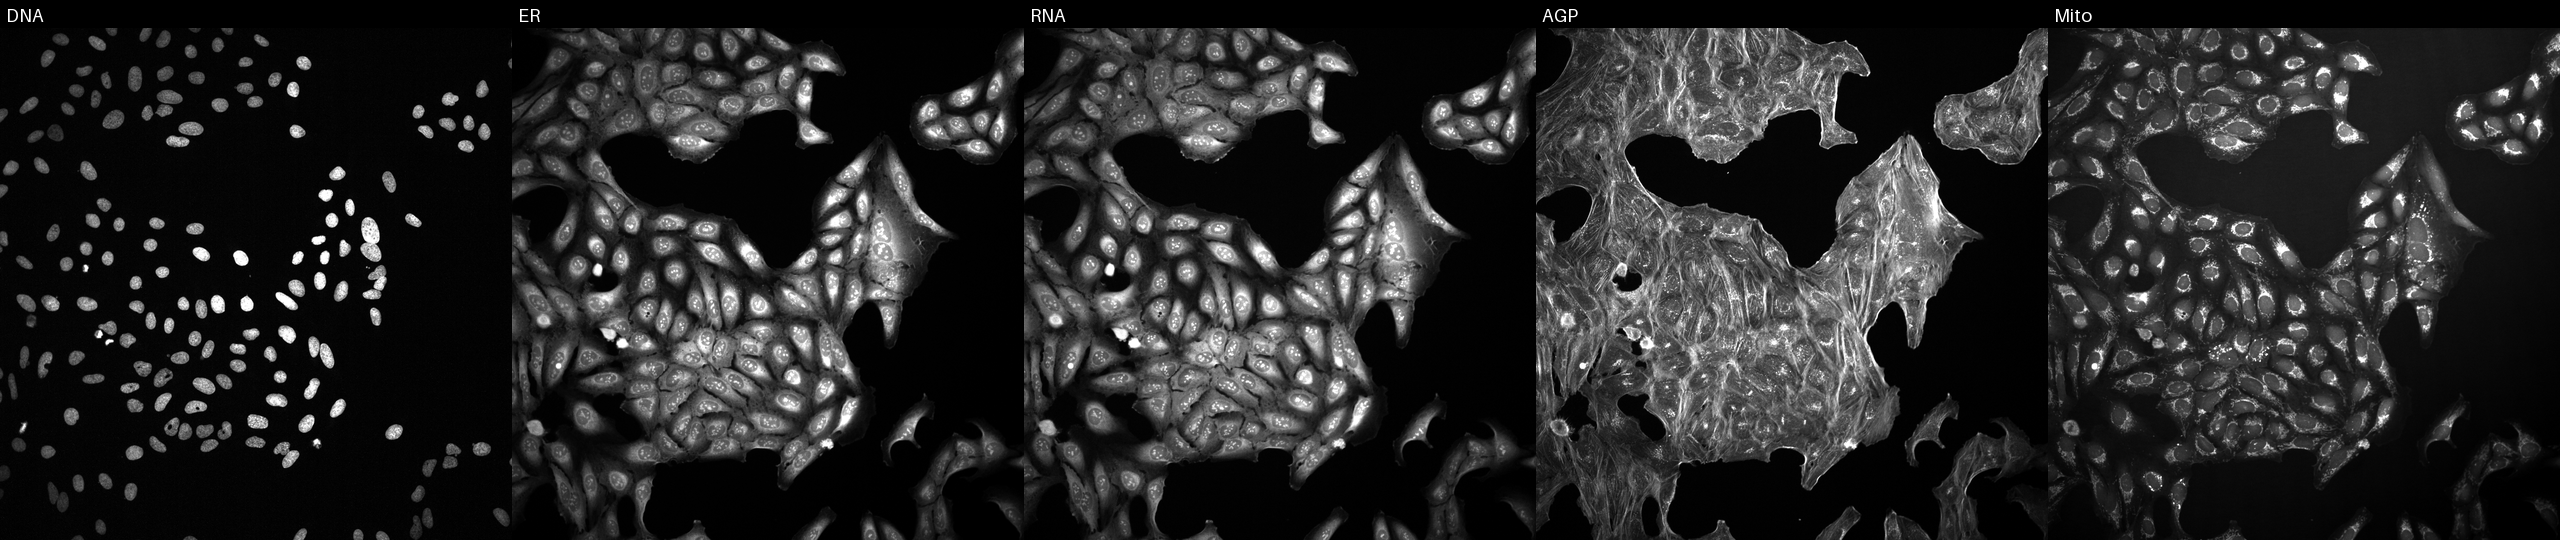
U2OS cells, Cell Painting assay, exposed to a small-molecule compound (InChIKey RRGUKTPIGVIEKM-UHFFFAOYSA-N). The five panels, left to right, show DNA, ER, RNA, AGP, and Mito. Each panel is percentile-stretched 16-bit fluorescence.